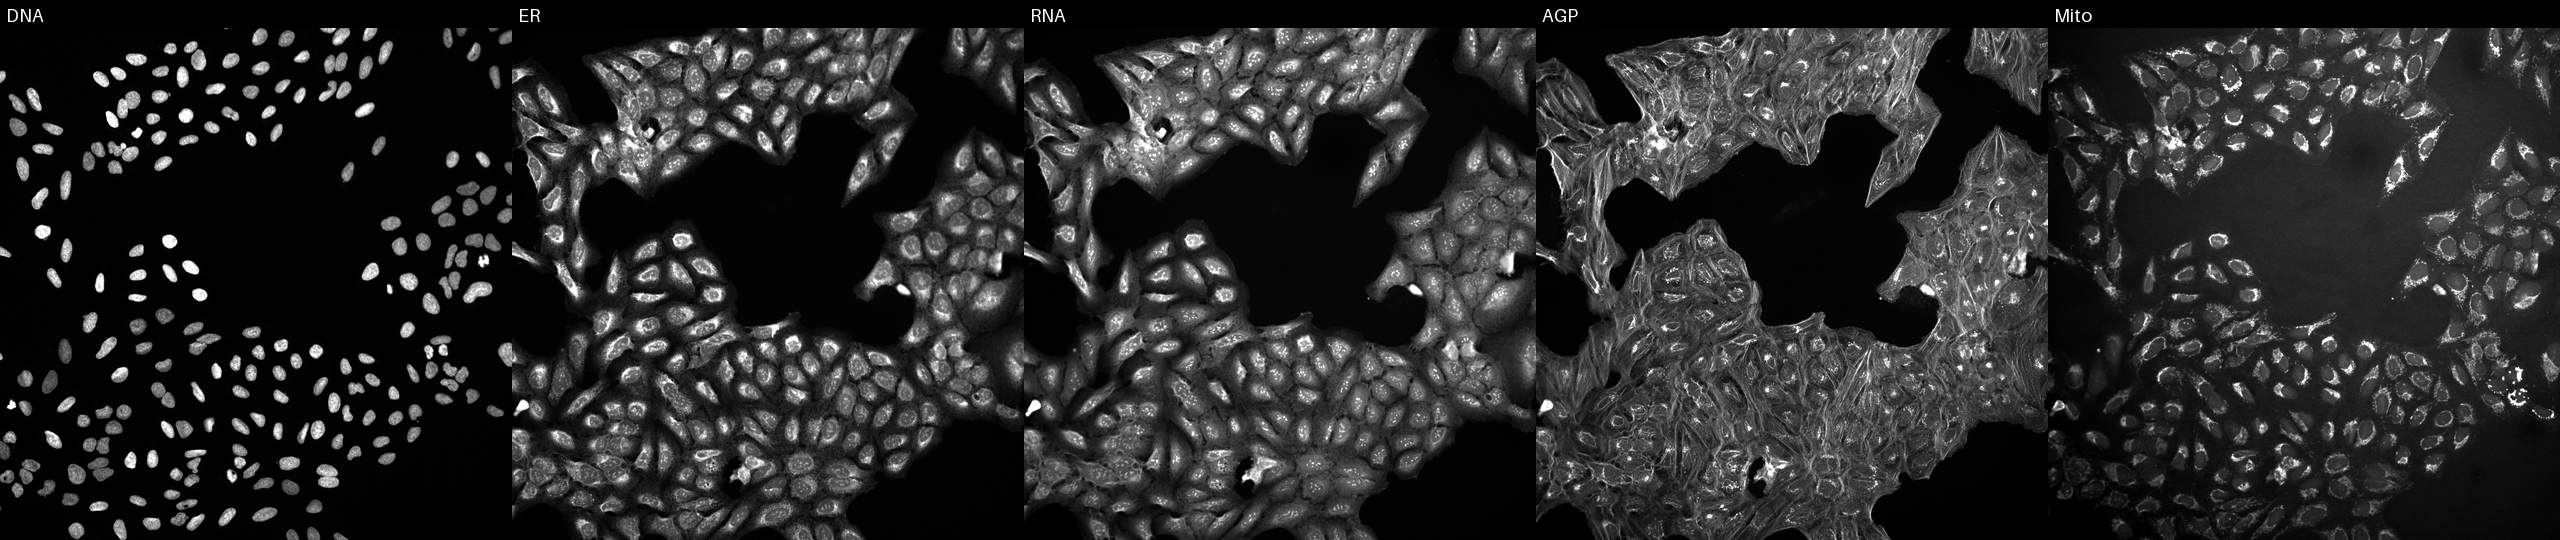
JUMP Cell Painting — COMPOUND plate. U2OS cells treated with a small-molecule compound (InChIKey CDVLIMVJSORIPU-UHFFFAOYSA-N). Channels (left→right): DNA, ER, RNA, AGP, and Mito. Source 10, plate Dest210531-152324, well E15.